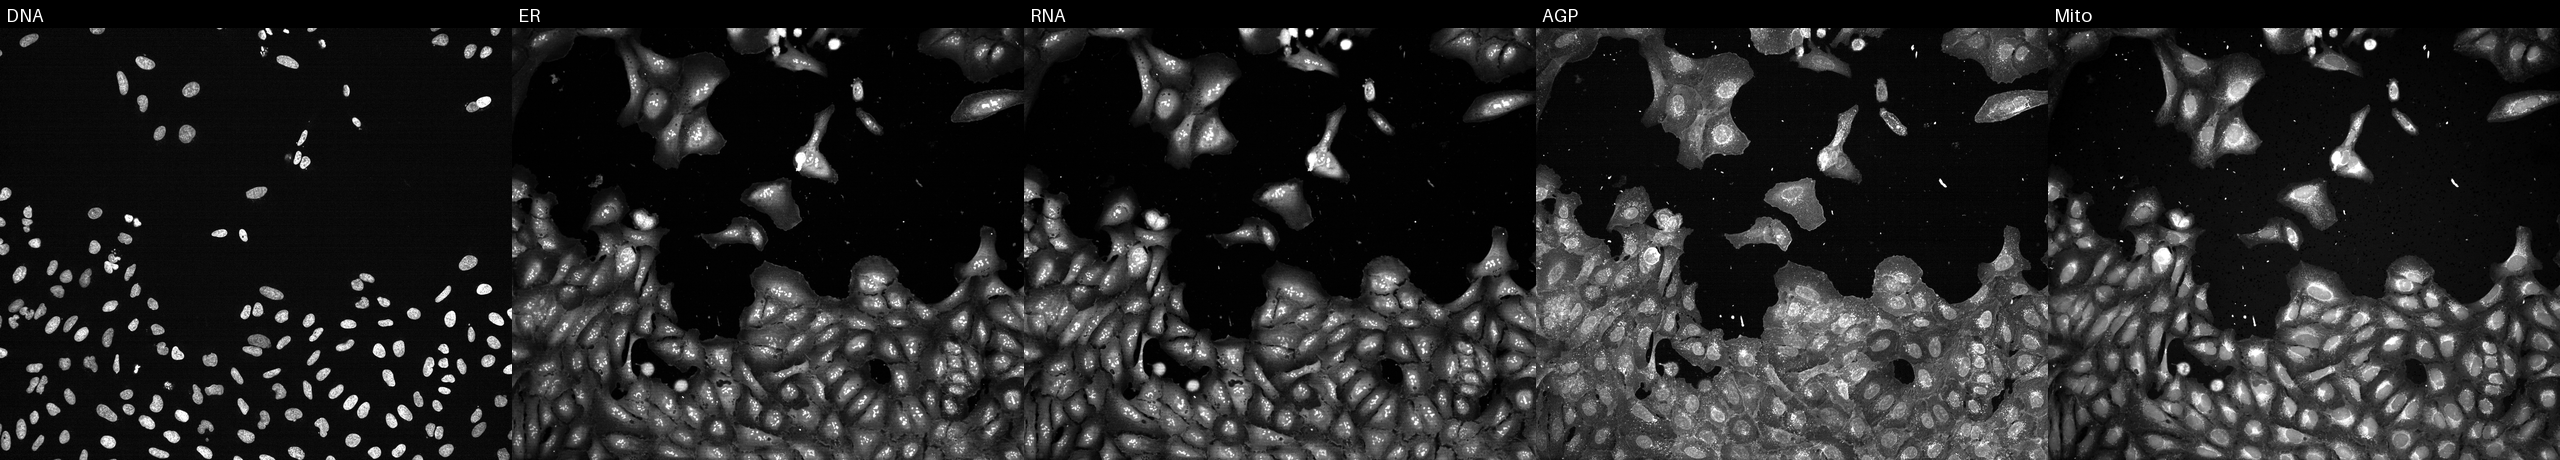
U2OS cells, Cell Painting assay, with SLC9A6 knocked out by CRISPR (JUMP id JCP2022_806598). Channels (left→right): DNA, ER, RNA, AGP, and Mito. Each panel is percentile-stretched 16-bit fluorescence.